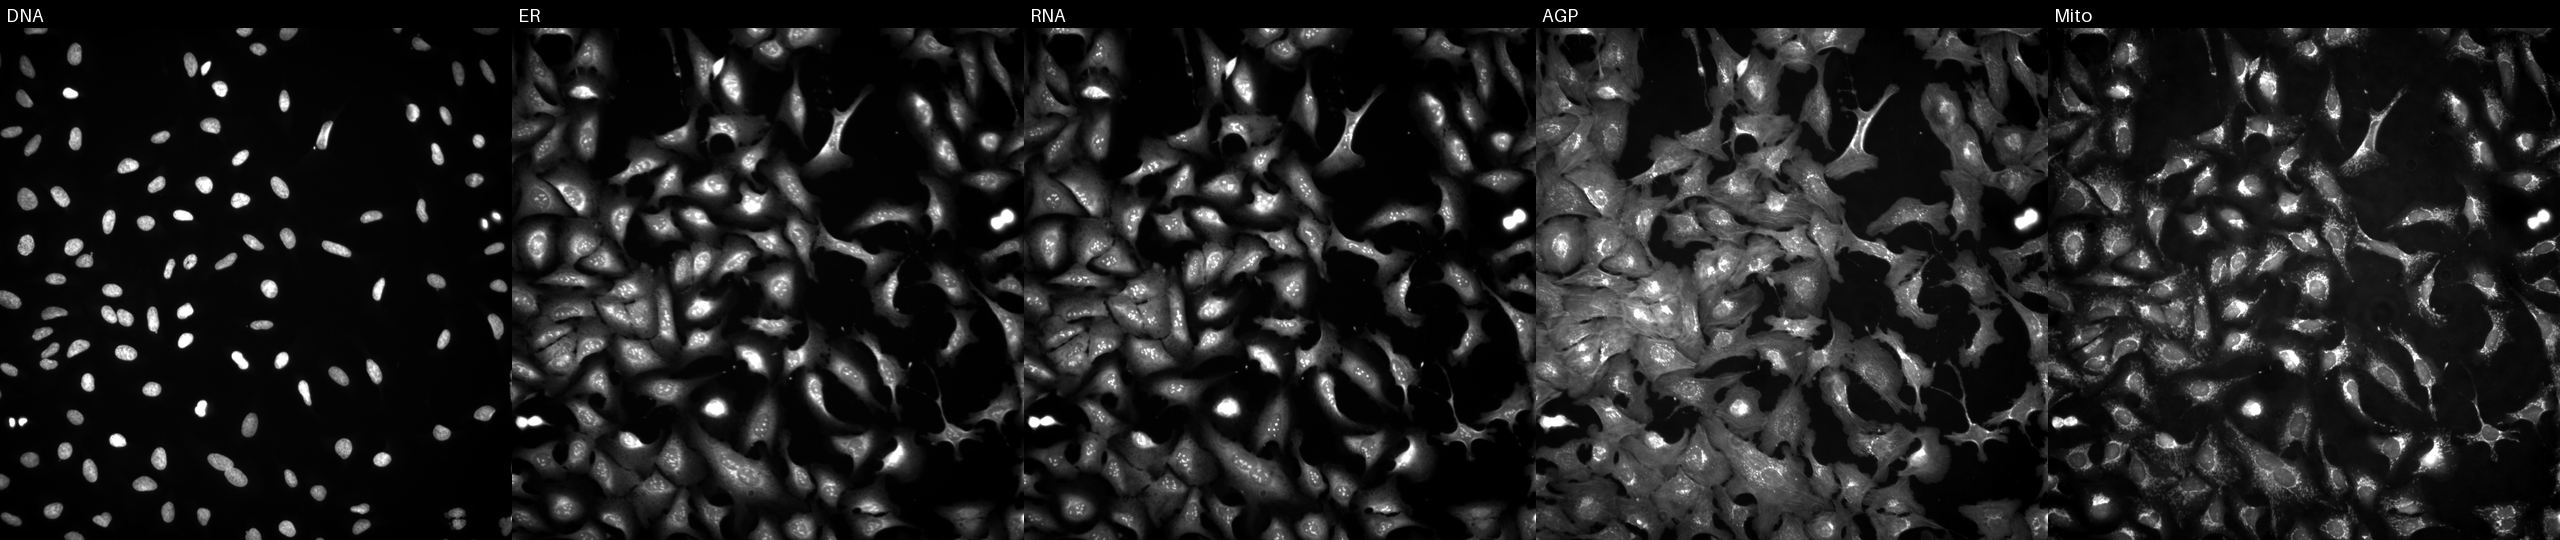
This image strip shows the five Cell Painting channels for a single field of U2OS cells with PAPSS1 overexpressed (ORF) (JUMP id JCP2022_913945). Channels (left→right): Hoechst 33342, concanavalin A, SYTO 14, phalloidin and WGA, MitoTracker.